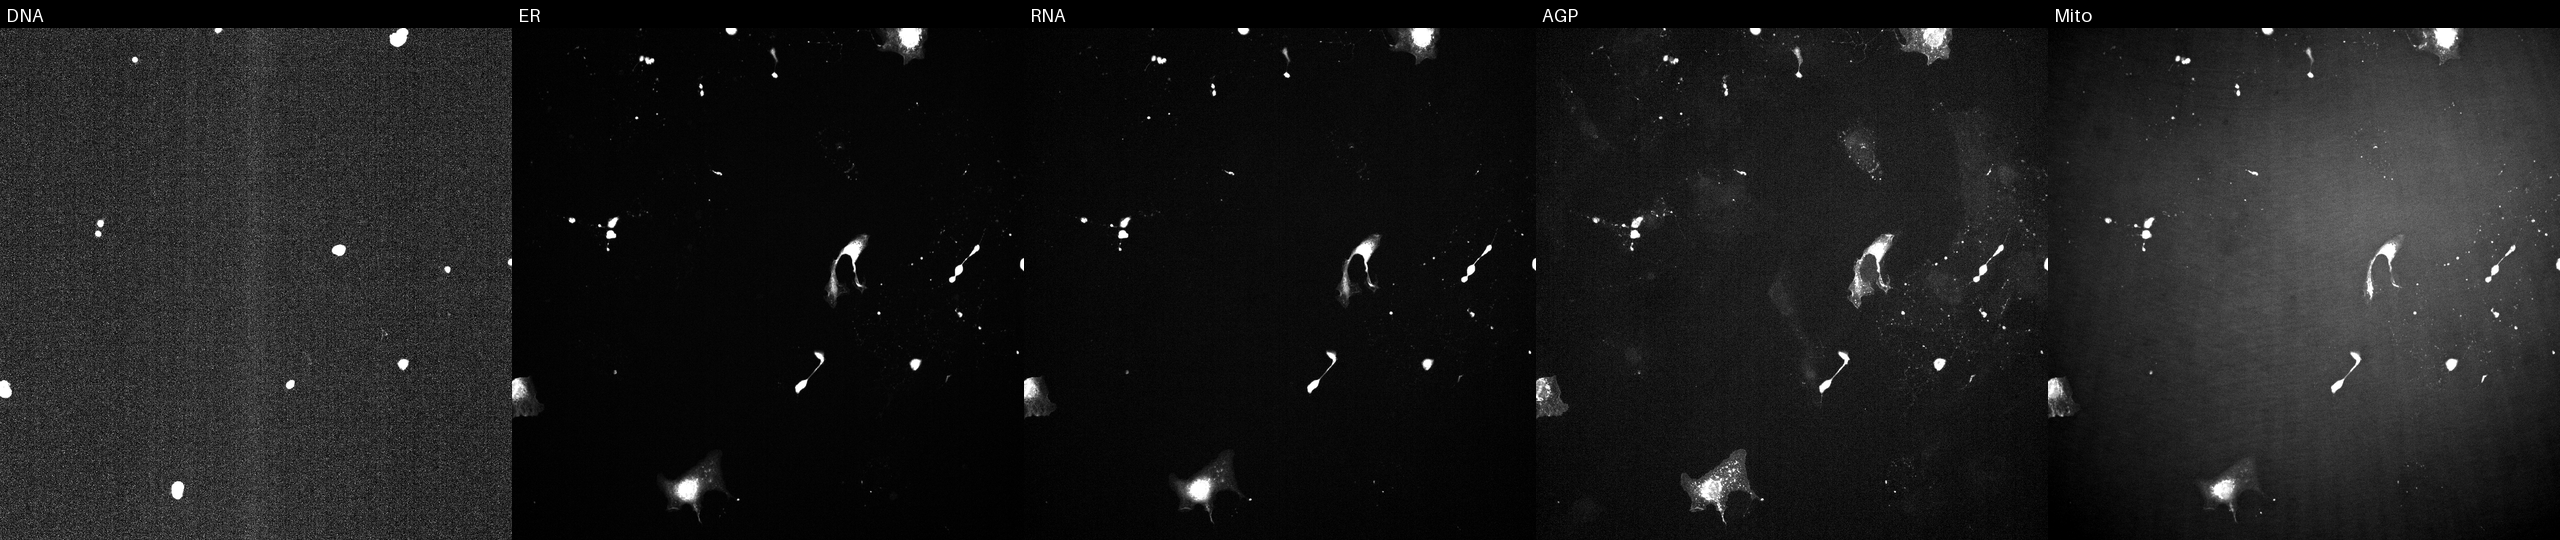
High-content fluorescence microscopy (Cell Painting). Cell line: U2OS. Perturbation: treated with a small-molecule compound. Panels show, left to right, DNA, ER, RNA, AGP, and Mito.